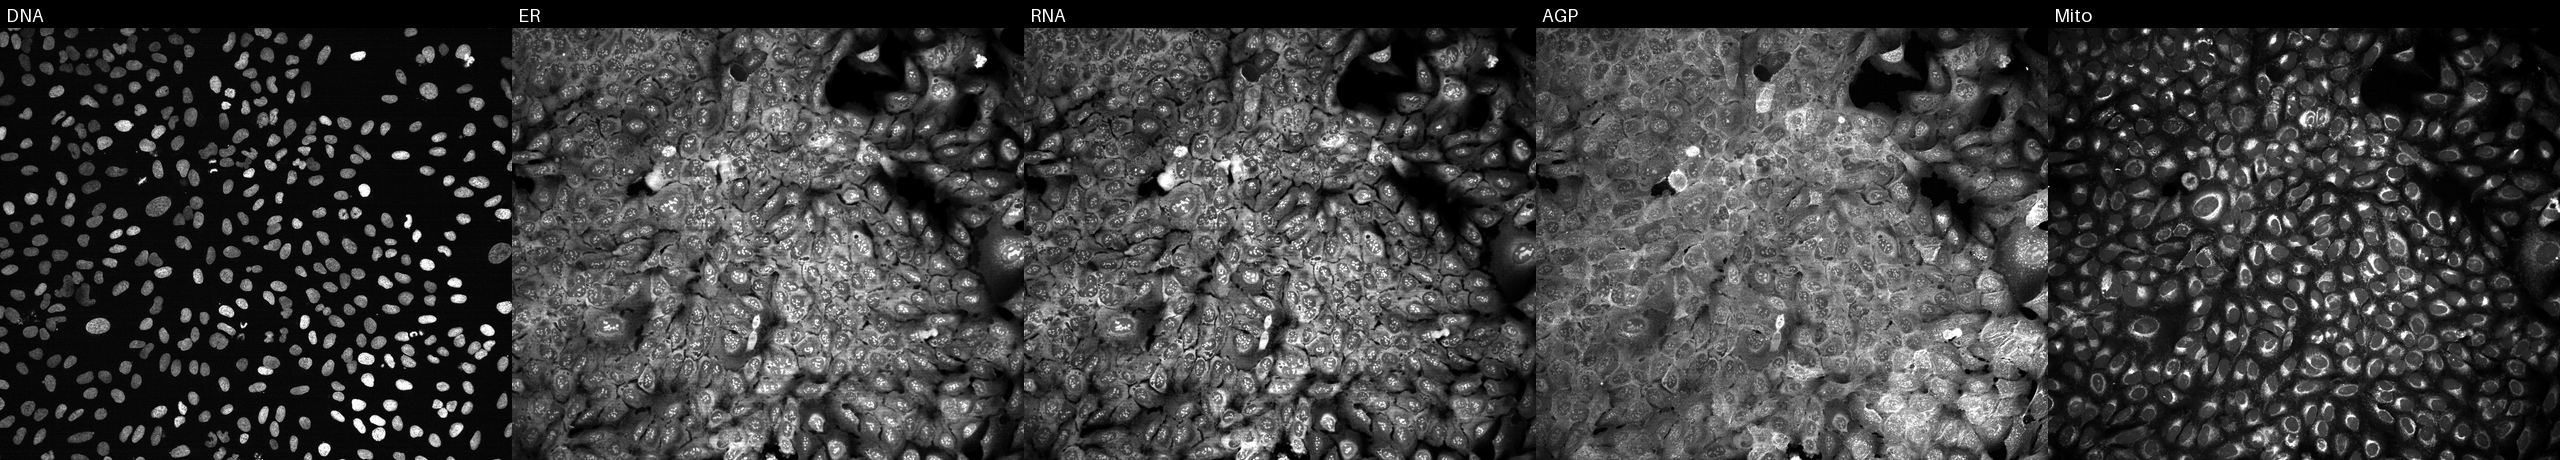
This image strip shows the five Cell Painting channels for a single field of U2OS cells CRISPR-edited to disrupt HSPD1. Panels show, left to right, DNA (nuclei); ER (endoplasmic reticulum); RNA (nucleoli and cytoplasmic RNA); AGP (actin cytoskeleton, Golgi, and plasma membrane); Mito (mitochondria). Source 13, plate CP-CC9-R3-02, well H04.